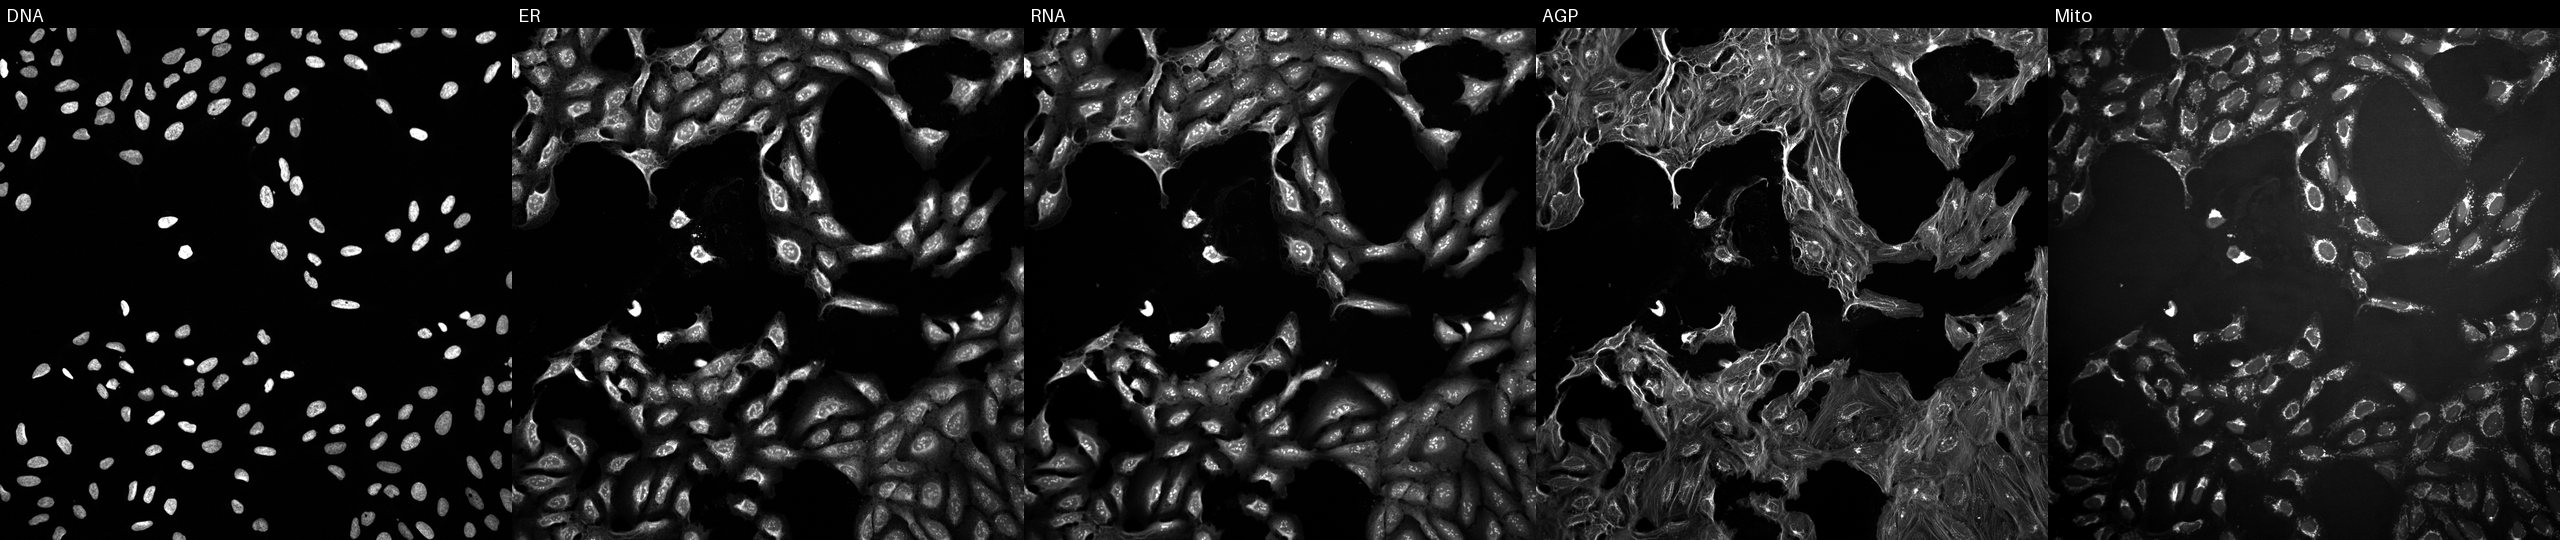
This image strip shows the five Cell Painting channels for a single field of U2OS cells treated with a small-molecule compound (InChIKey LPAHKJMGDSJDRG-UHFFFAOYSA-N). Panels show, left to right, DNA, ER, RNA, AGP, and Mito.